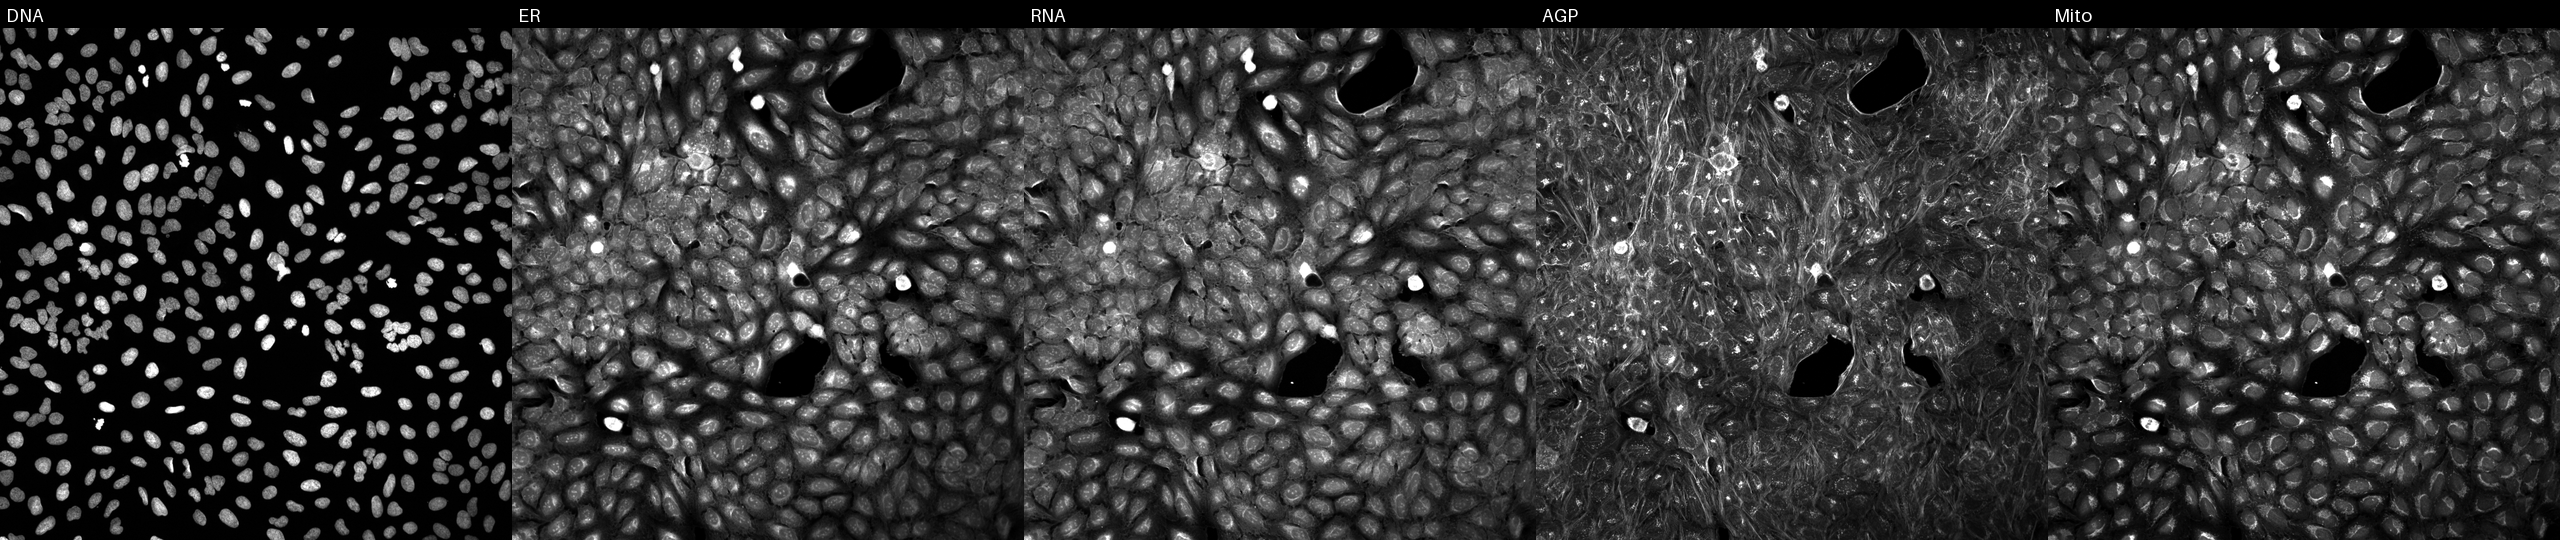
Channels (left→right): Hoechst 33342, concanavalin A, SYTO 14, phalloidin and WGA, MitoTracker. U2OS osteosarcoma cells exposed to a small-molecule compound (InChIKey JFHOTBKEWLLJAN-UHFFFAOYSA-N) (JUMP id JCP2022_039394). Cell Painting assay, JUMP-CP dataset.